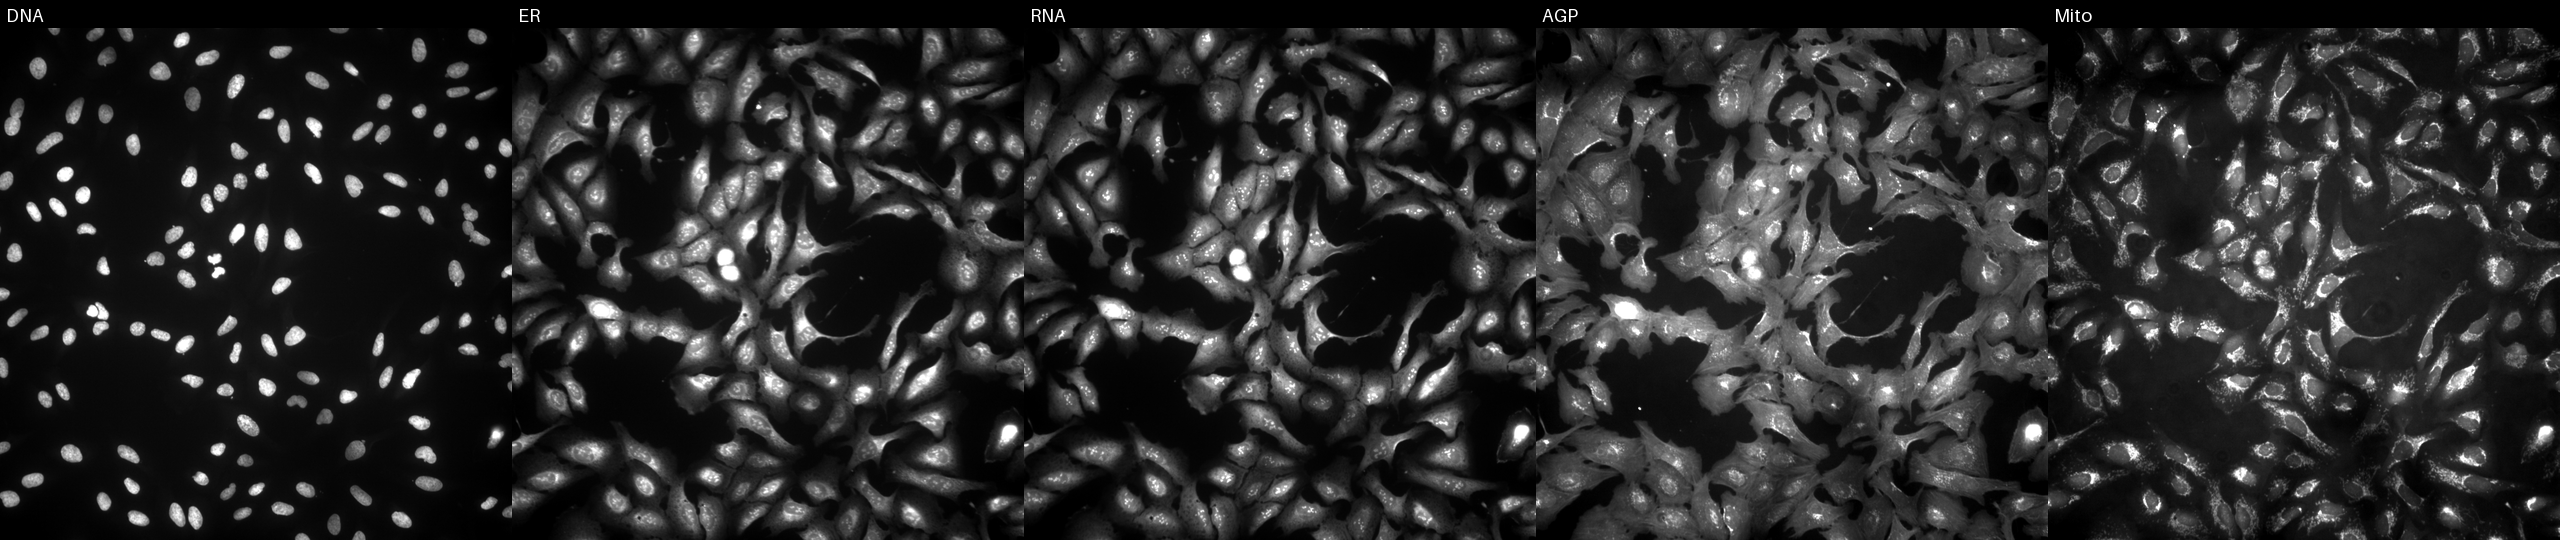
This image strip shows the five Cell Painting channels for a single field of U2OS cells overexpressing NSUN6 via ORF transduction (JUMP id JCP2022_909194). Panels show, left to right, Hoechst 33342, concanavalin A, SYTO 14, phalloidin and WGA, MitoTracker.